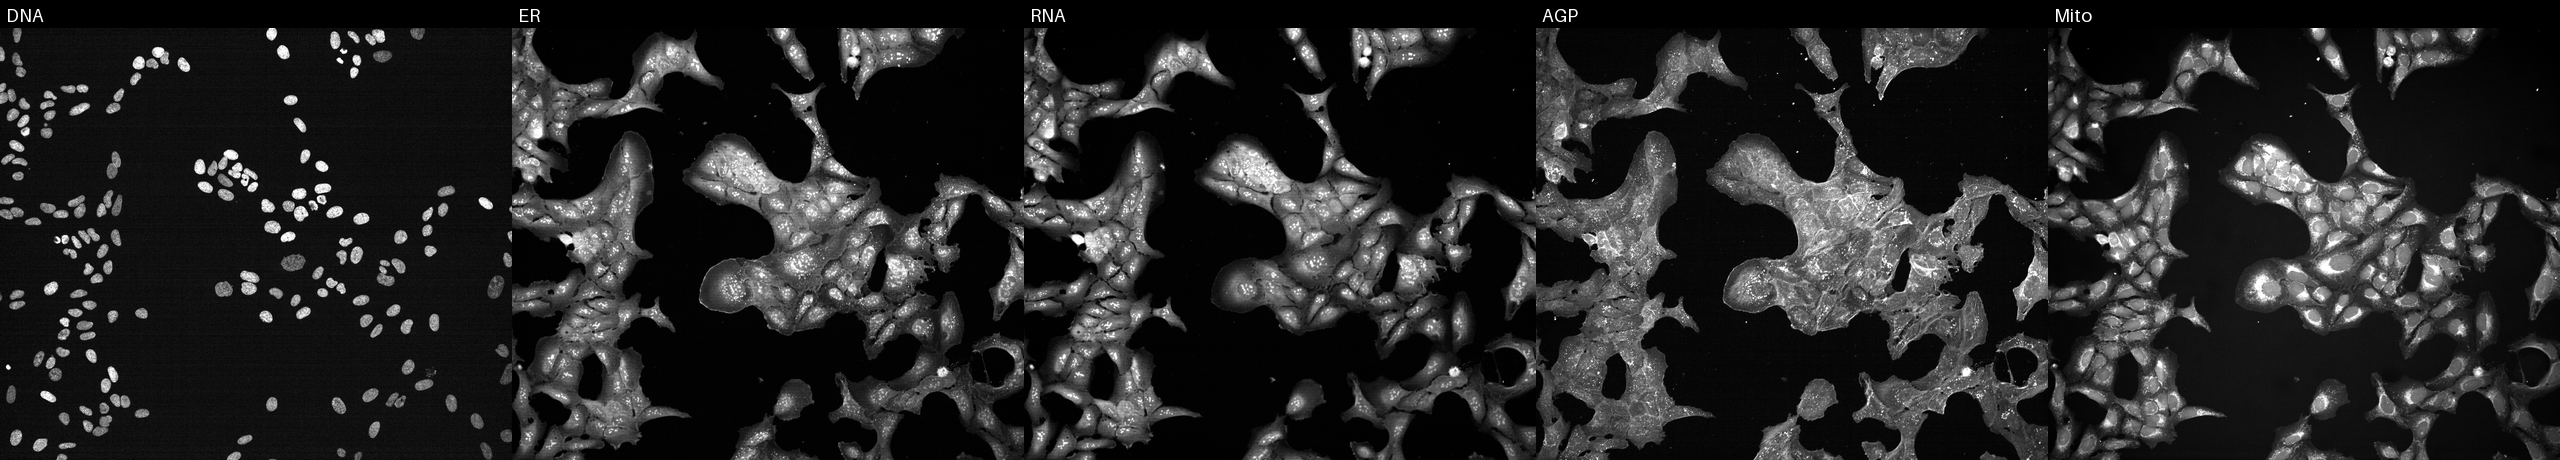
U2OS cells, Cell Painting assay, perturbed with a small-molecule compound (InChIKey IKENVDNFQMCRTR-UHFFFAOYSA-N). From left to right: Hoechst 33342, concanavalin A, SYTO 14, phalloidin and WGA, MitoTracker. Each panel is percentile-stretched 16-bit fluorescence. Source 7, plate CP2-SC1-25, well N17.